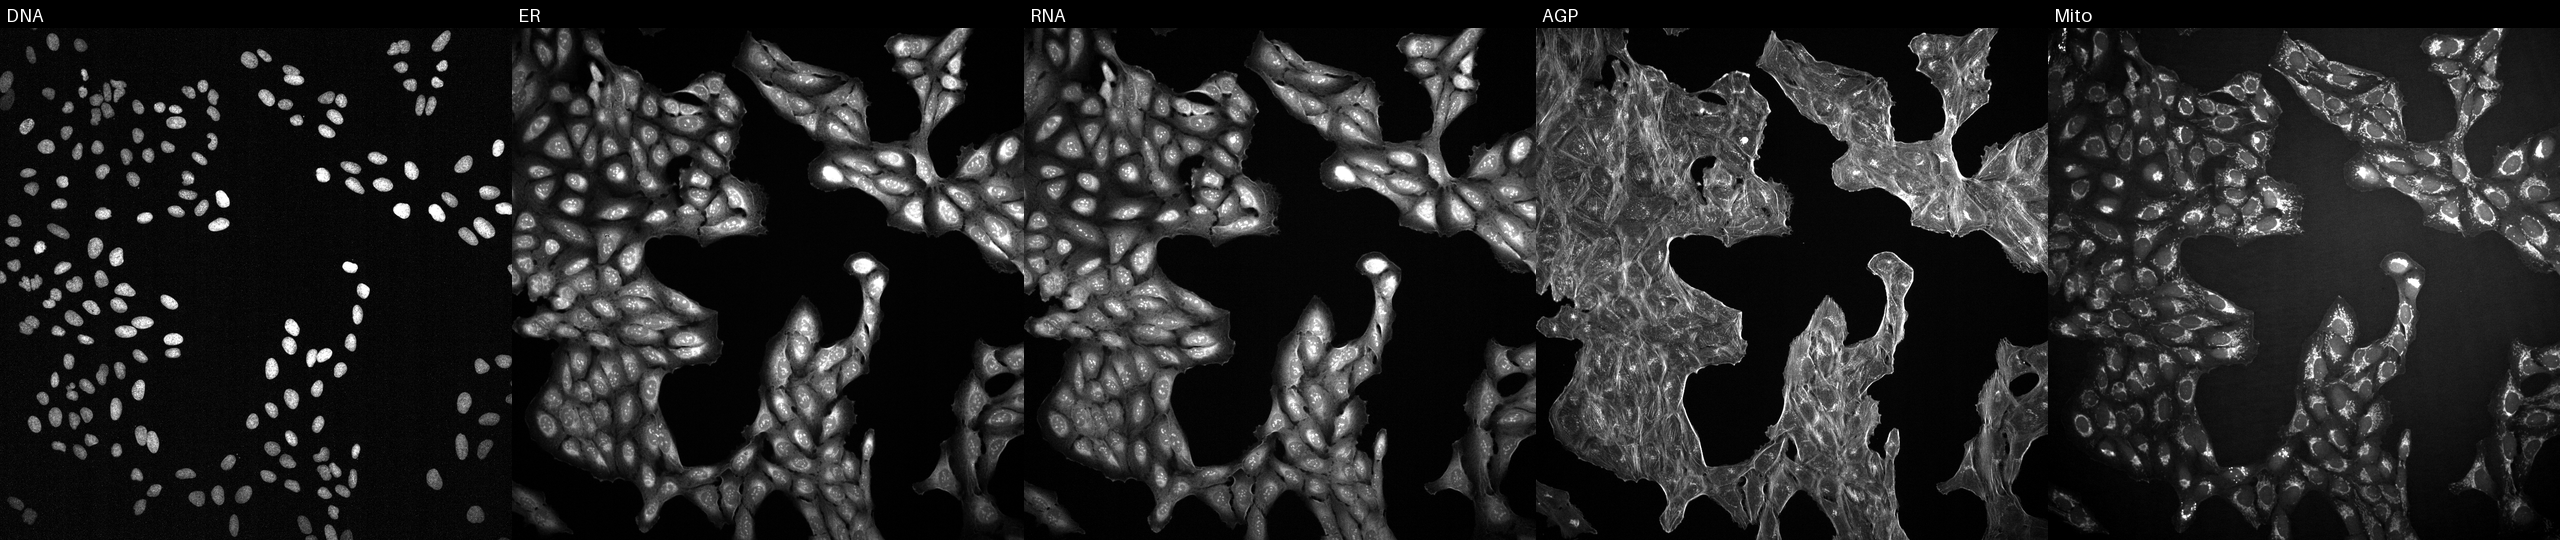
High-content fluorescence microscopy (Cell Painting). Cell line: U2OS. Perturbation: treated with DMSO vehicle only (negative control) (JUMP id JCP2022_033924). Panels show, left to right, DNA, ER, RNA, AGP, and Mito.